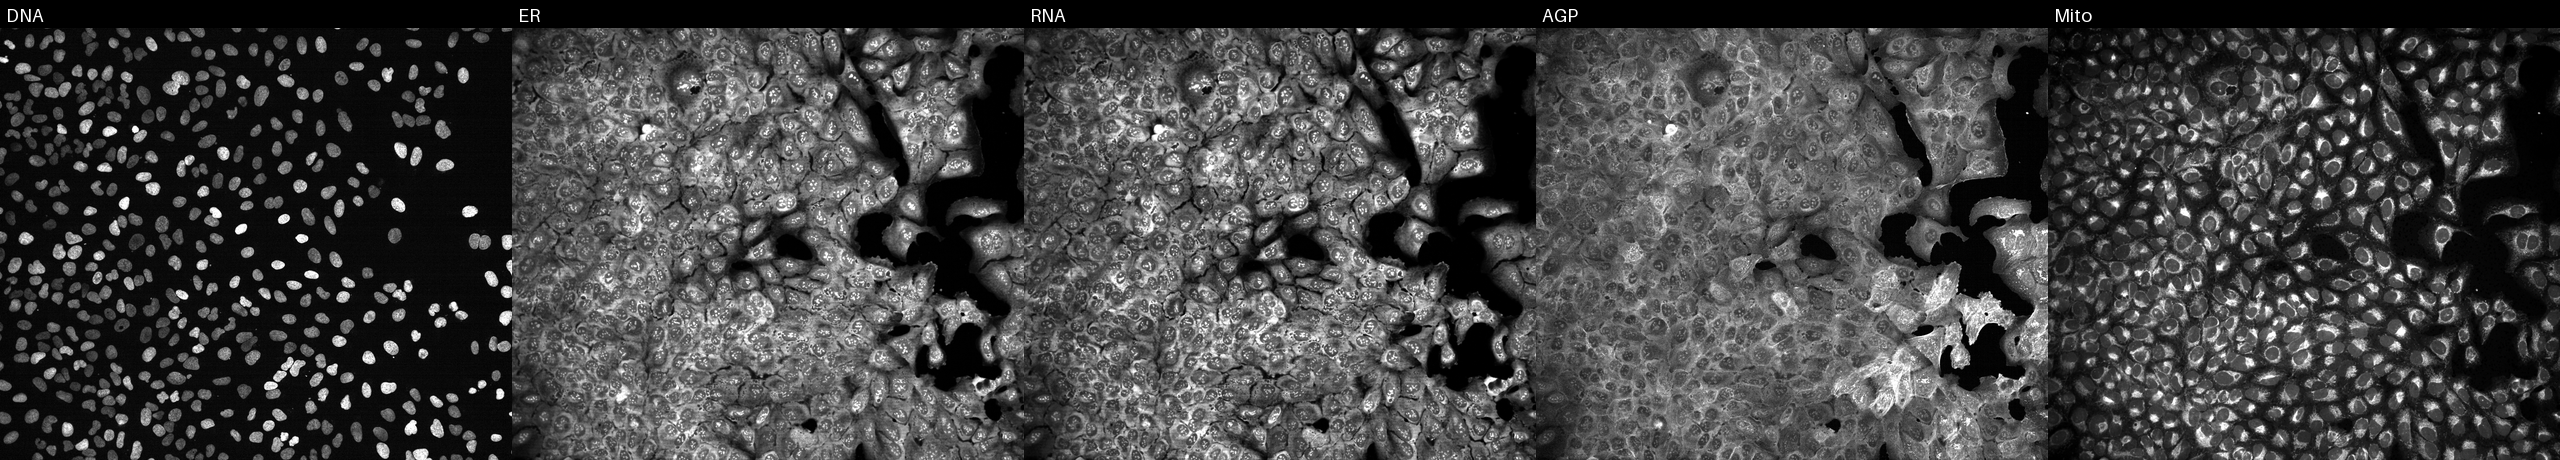
This image strip shows the five Cell Painting channels for a single field of U2OS cells with JMJD6 knocked out by CRISPR. The five panels, left to right, show DNA, ER, RNA, AGP, and Mito.